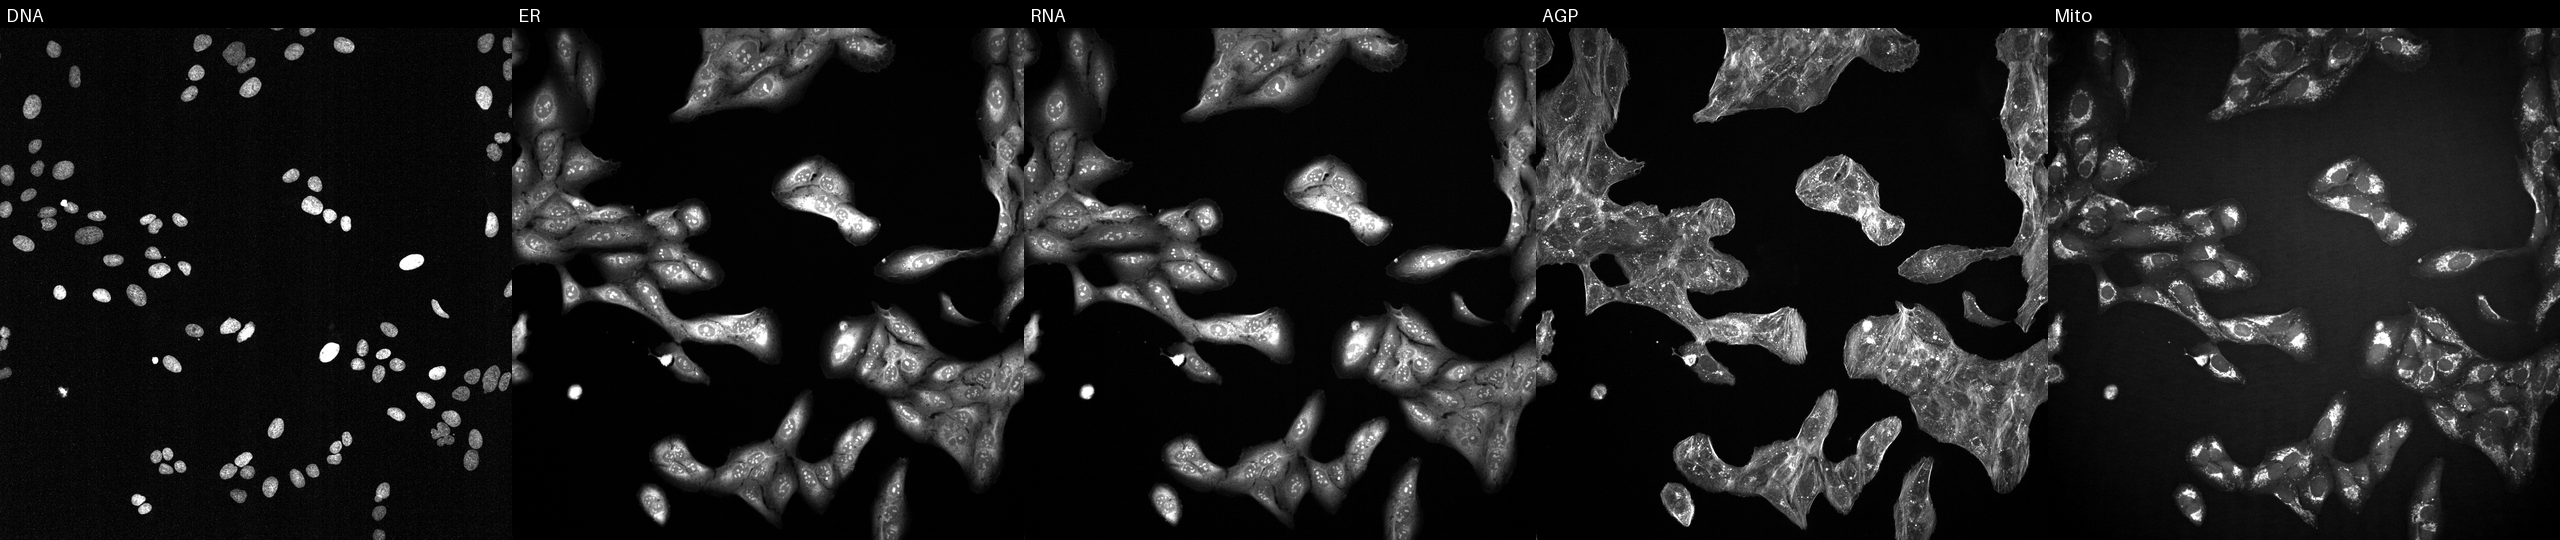
JUMP Cell Painting — TARGET2 plate. U2OS cells exposed to a small-molecule compound (InChIKey BBDGBGOVJPEFBT-UHFFFAOYSA-N). The five panels, left to right, show DNA, ER, RNA, AGP, and Mito.